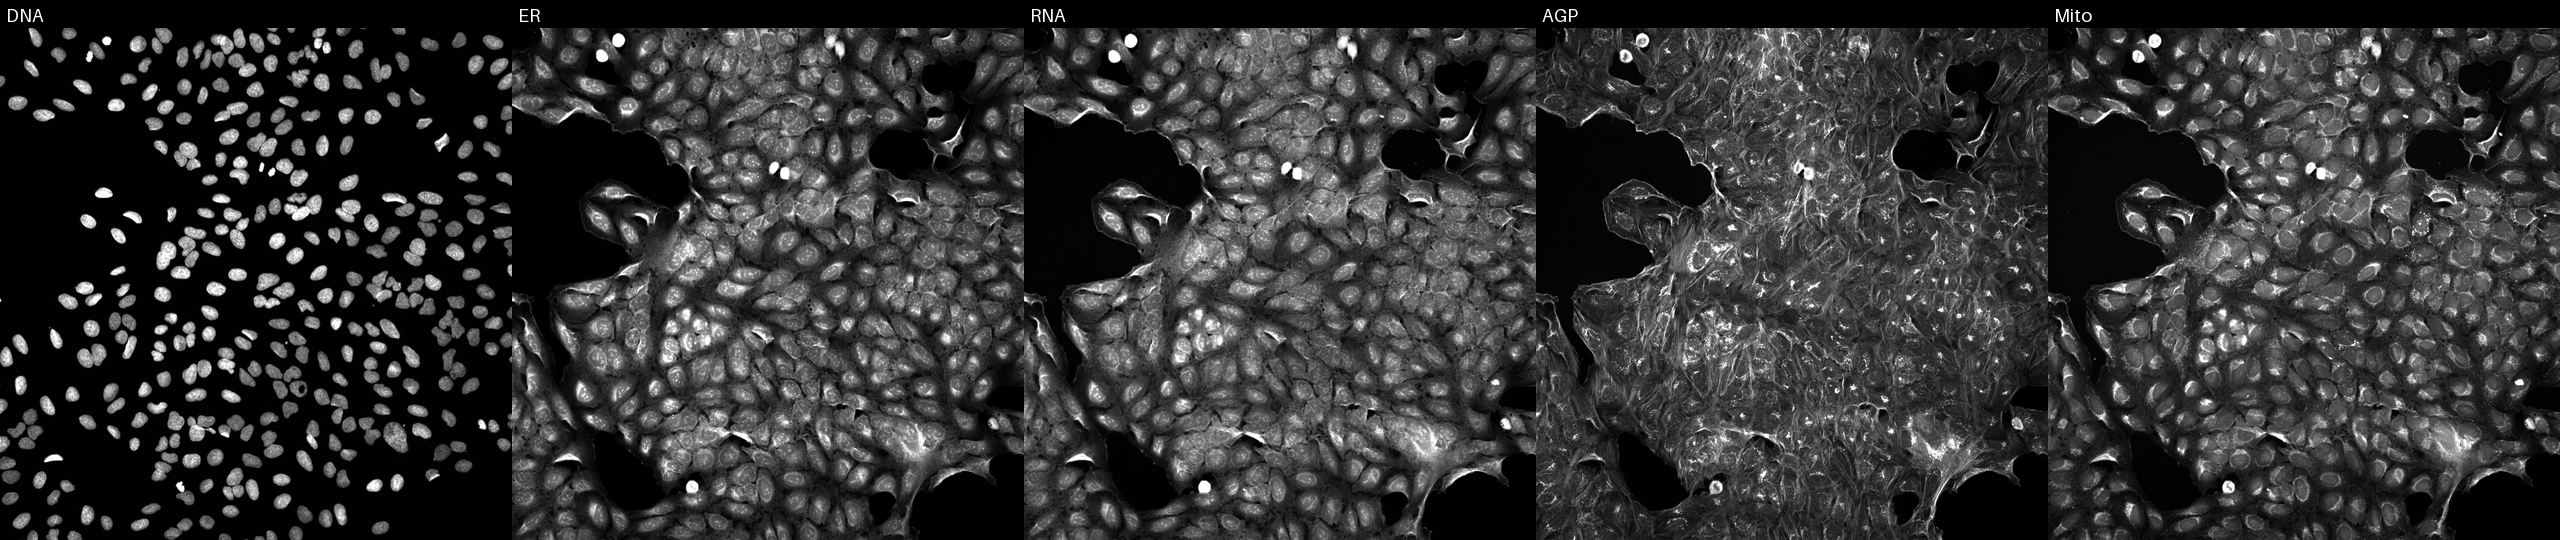
JUMP Cell Painting — COMPOUND plate. U2OS cells treated with a small-molecule compound (InChIKey YUBXEVOSVMVWGB-UHFFFAOYSA-N) [SMILES: Cc1ncsc1CN(C)CC1CCN(C(=O)N=c2ccn(C)[nH]2)C1] (JUMP id JCP2022_110861). From left to right: Hoechst 33342, concanavalin A, SYTO 14, phalloidin and WGA, MitoTracker. Source 5, plate APTJUM106, well K10.